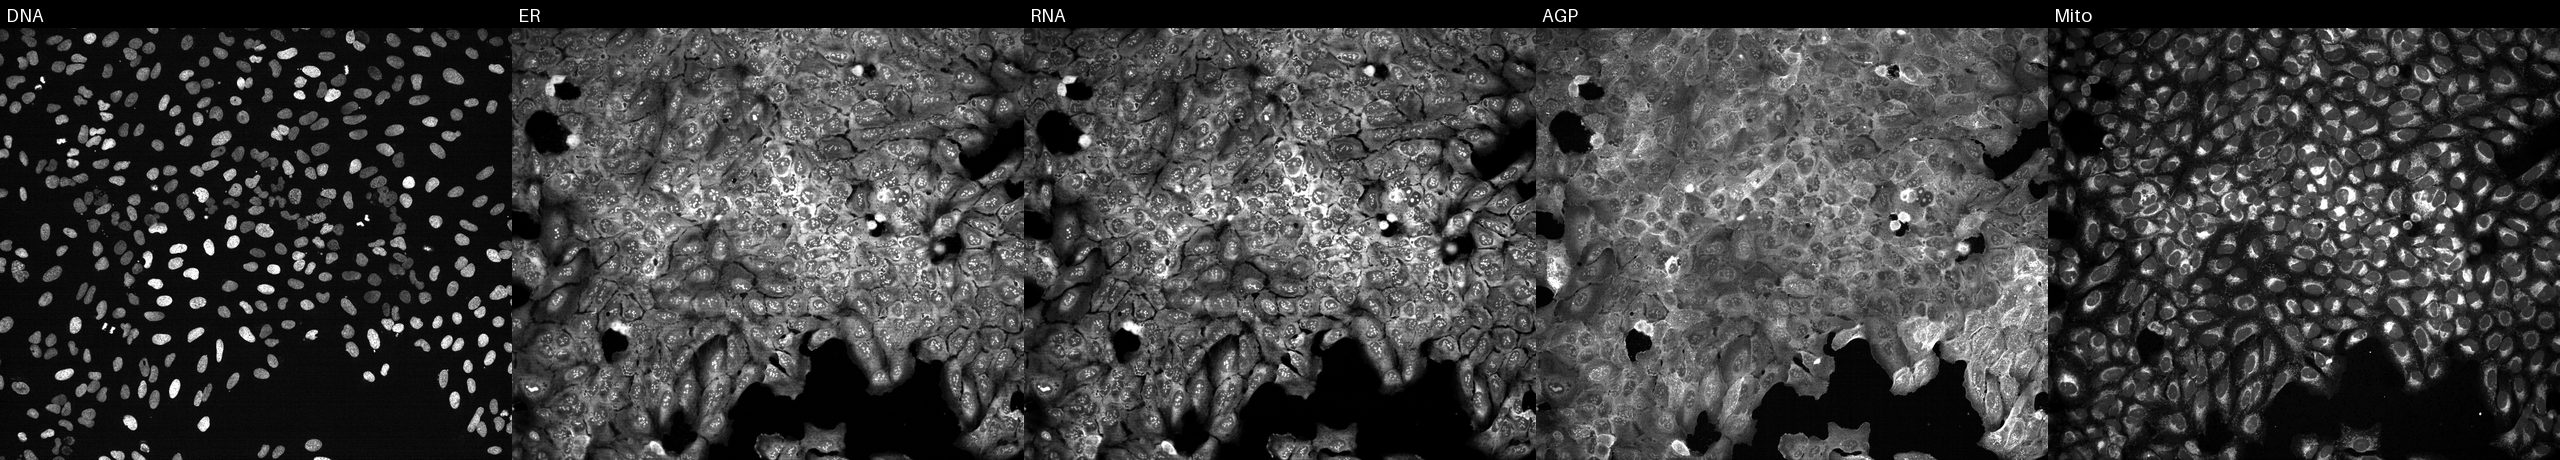
Five-channel Cell Painting image of U2OS cells with UGT2B15 knocked out by CRISPR (JUMP id JCP2022_807528). From left to right: Hoechst 33342, concanavalin A, SYTO 14, phalloidin and WGA, MitoTracker.